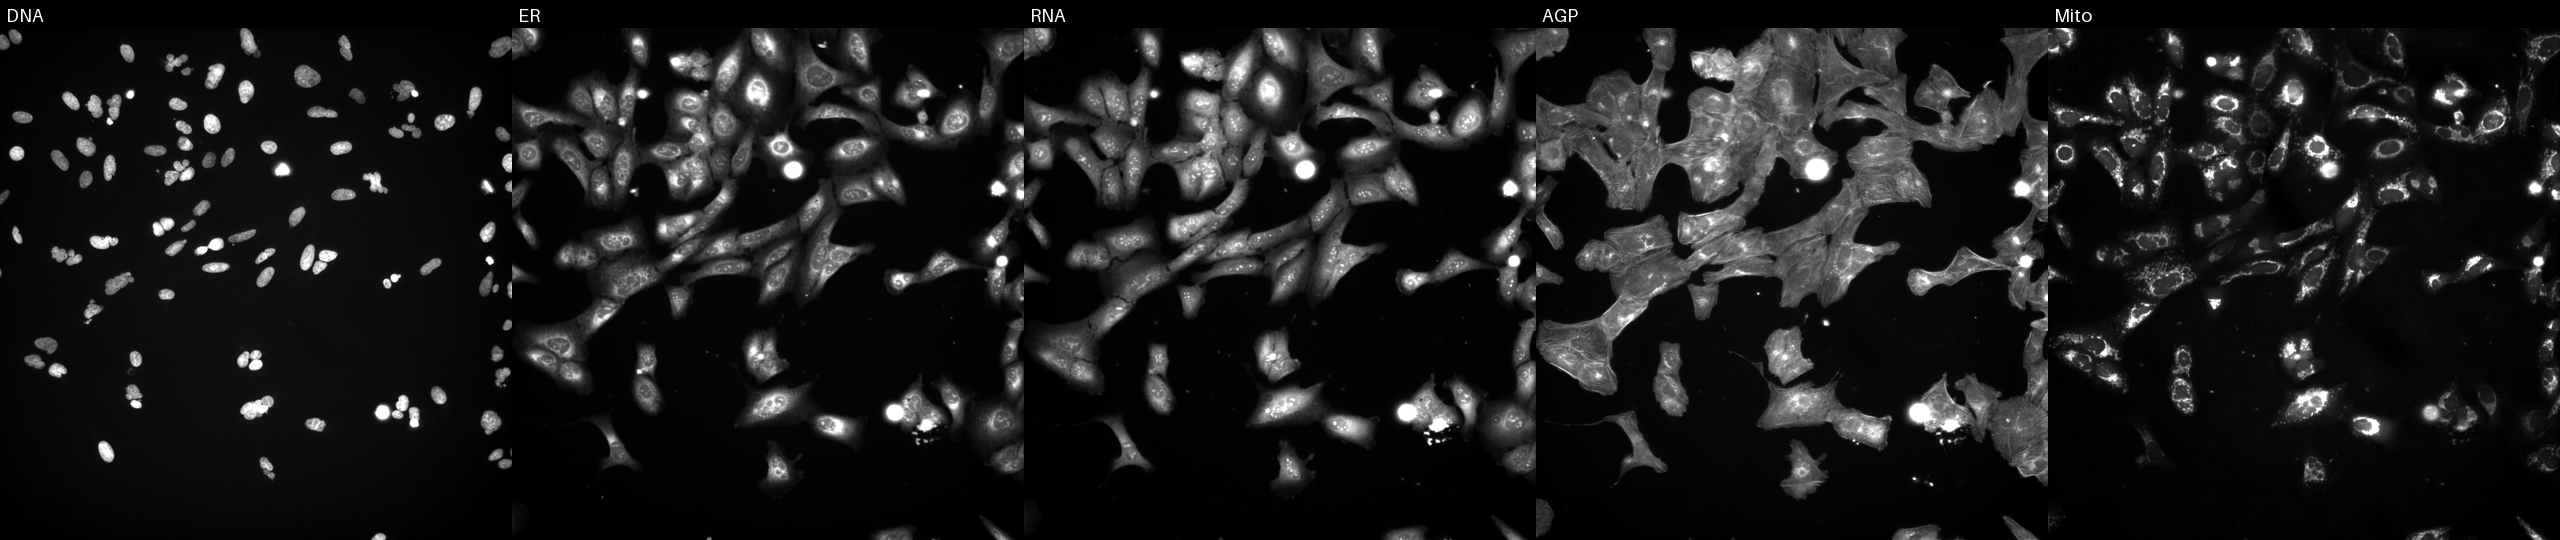
JUMP Cell Painting — TARGET2 plate. U2OS cells perturbed with a small-molecule compound (InChIKey HSTZMXCBWJGKHG-UHFFFAOYSA-N). The five panels, left to right, show DNA (nuclei); ER (endoplasmic reticulum); RNA (nucleoli and cytoplasmic RNA); AGP (actin cytoskeleton, Golgi, and plasma membrane); Mito (mitochondria).